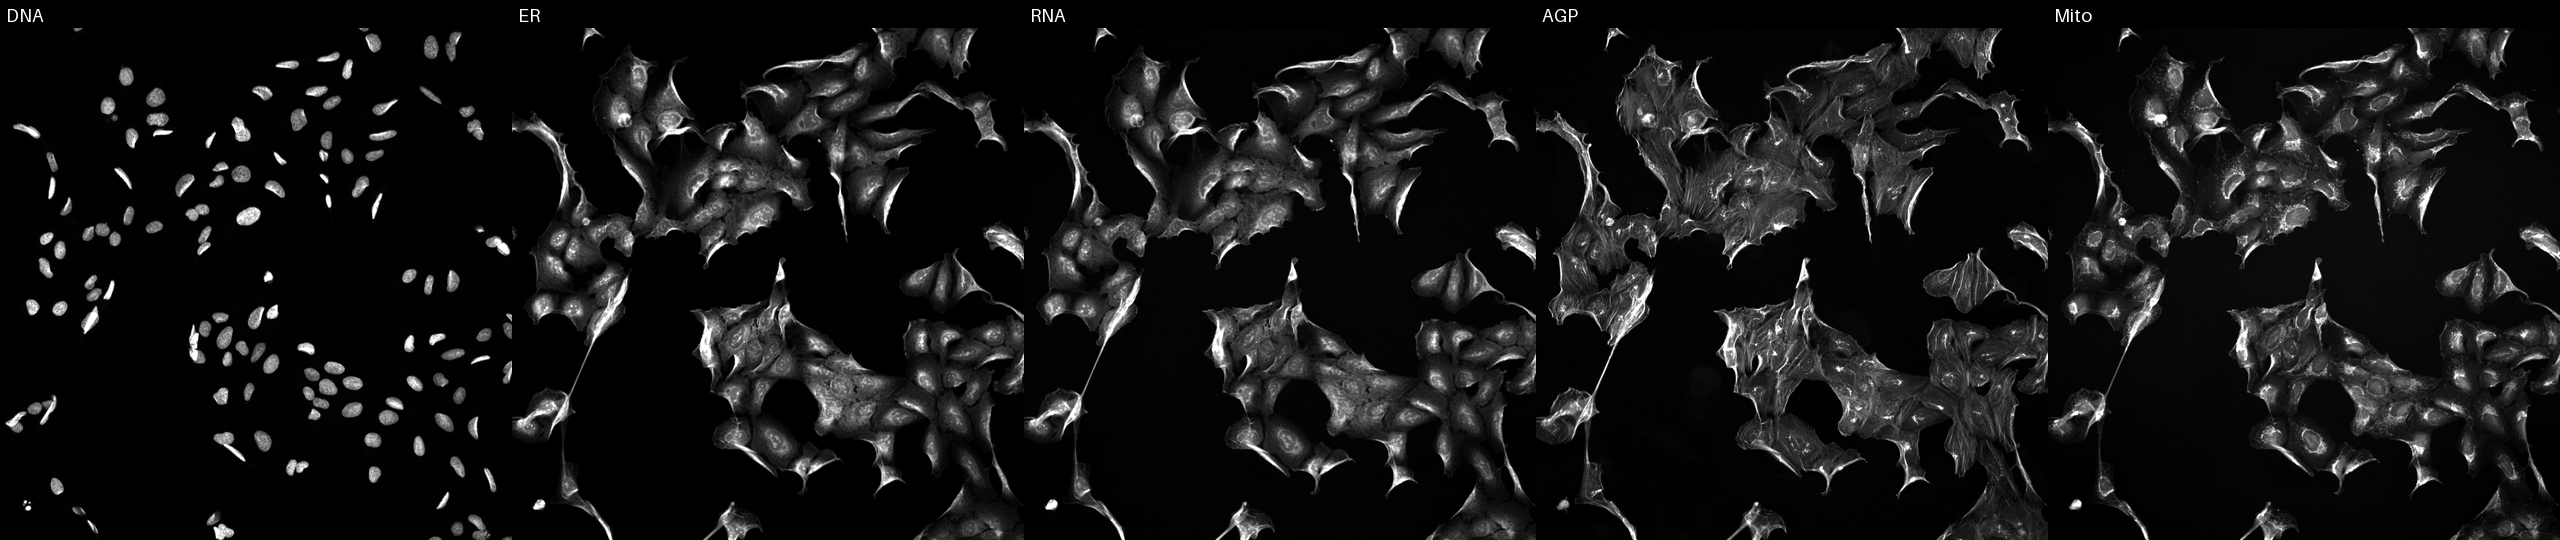
From left to right: DNA (nuclei); ER (endoplasmic reticulum); RNA (nucleoli and cytoplasmic RNA); AGP (actin cytoskeleton, Golgi, and plasma membrane); Mito (mitochondria). U2OS osteosarcoma cells exposed to a small-molecule compound (InChIKey YKJYKKNCCRKFSL-UHFFFAOYSA-N). Cell Painting assay, JUMP-CP dataset. Source 5, plate ACPJUM012, well L09.